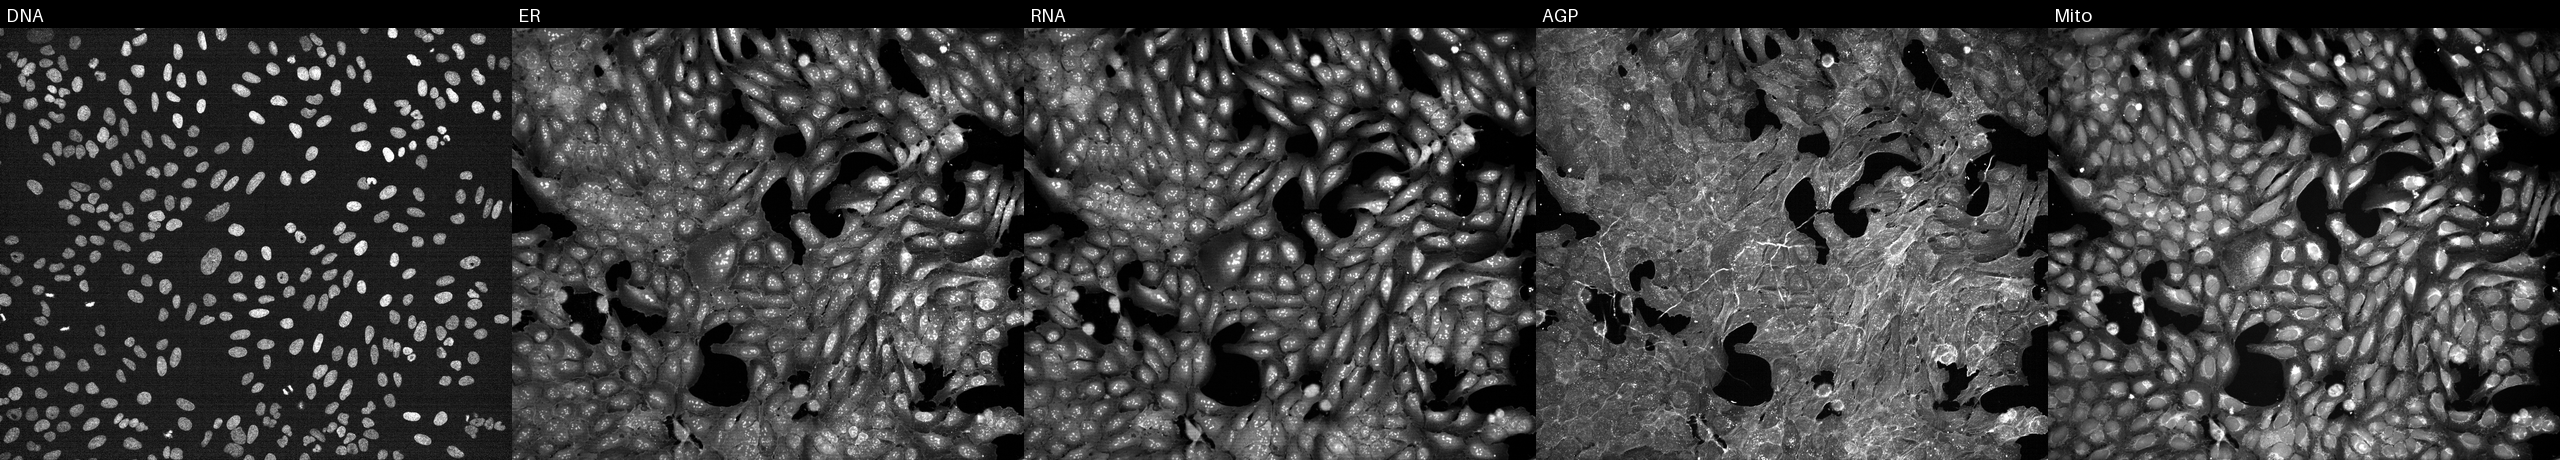
Five-channel Cell Painting image of U2OS cells exposed to a small-molecule compound (InChIKey NOIIUHRQUVNIDD-UHFFFAOYSA-N) [SMILES: O=C(CCNNC(=O)c1ccncc1)NCc1ccccc1]. Panels show, left to right, Hoechst 33342, concanavalin A, SYTO 14, phalloidin and WGA, MitoTracker.